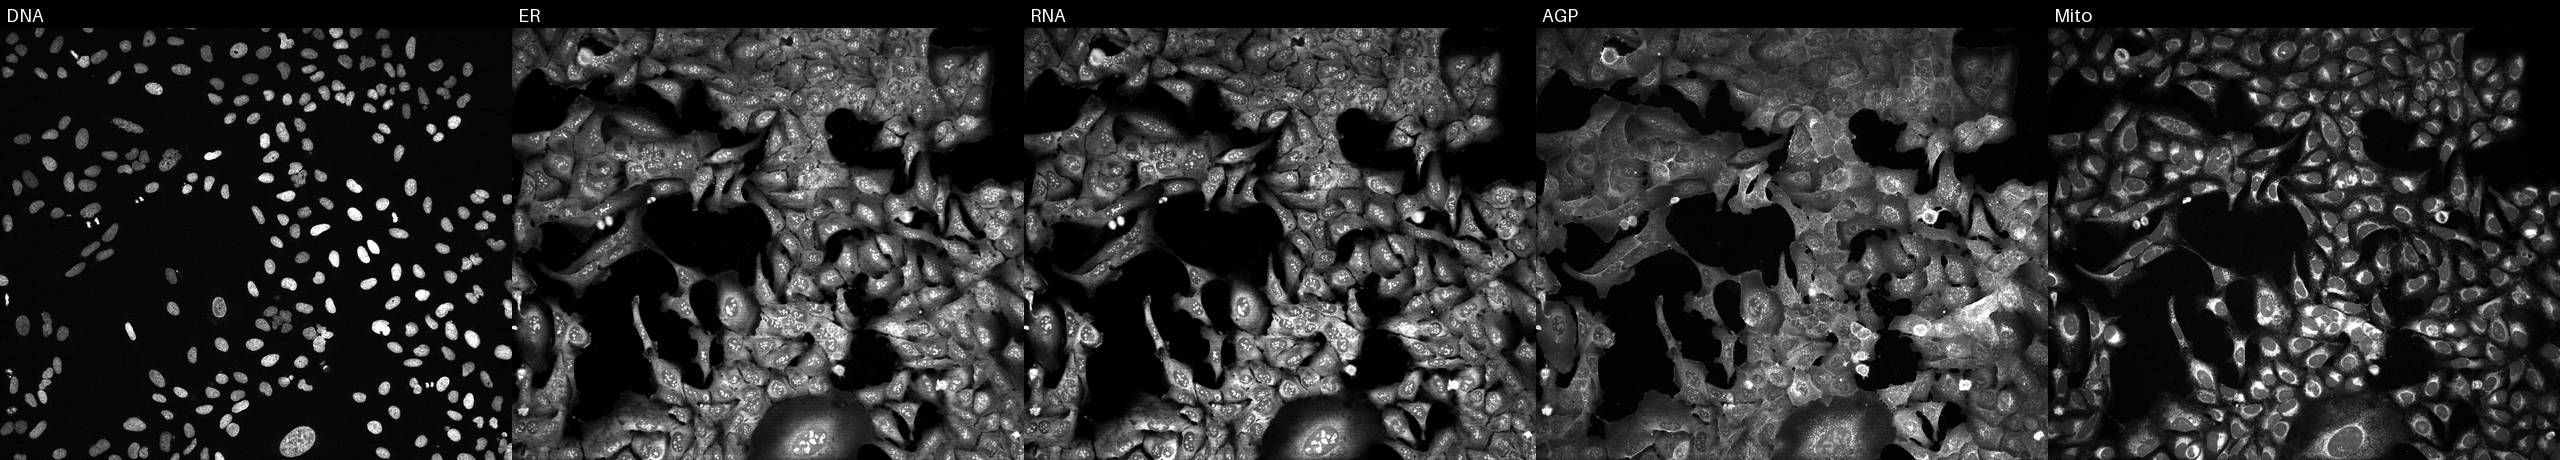
U2OS cells, Cell Painting assay, with C9orf3 knocked out by CRISPR. Channels (left→right): DNA (nuclei); ER (endoplasmic reticulum); RNA (nucleoli and cytoplasmic RNA); AGP (actin cytoskeleton, Golgi, and plasma membrane); Mito (mitochondria). Each panel is percentile-stretched 16-bit fluorescence.